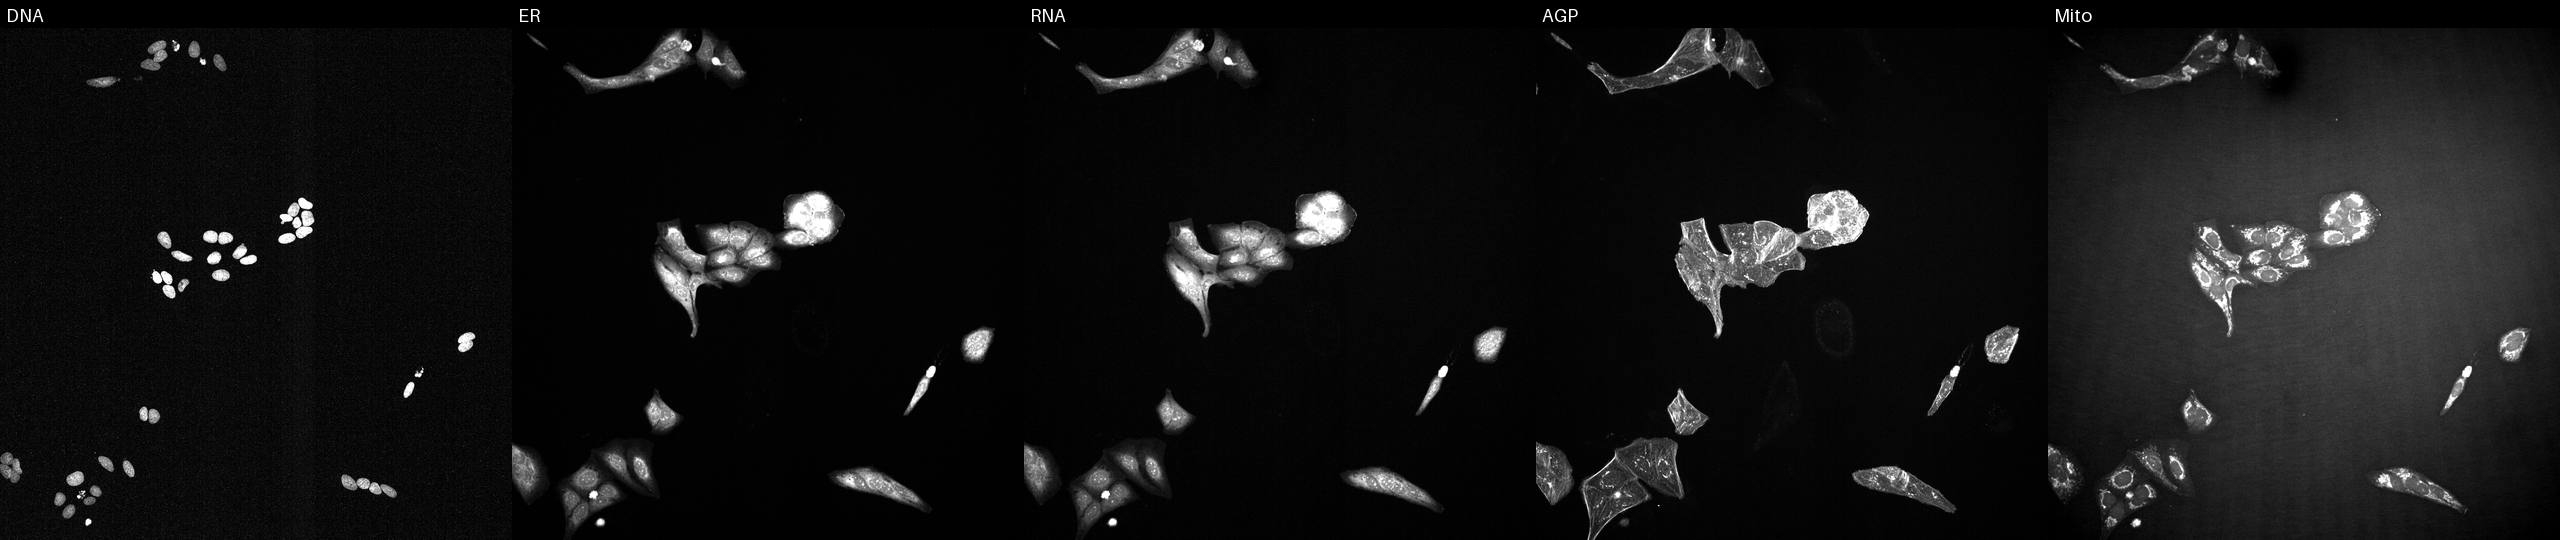
High-content fluorescence microscopy (Cell Painting). Cell line: U2OS. Perturbation: exposed to a small-molecule compound (InChIKey ZWVZORIKUNOTCS-UHFFFAOYSA-N) (JUMP id JCP2022_116188). The five panels, left to right, show DNA (nuclei); ER (endoplasmic reticulum); RNA (nucleoli and cytoplasmic RNA); AGP (actin cytoskeleton, Golgi, and plasma membrane); Mito (mitochondria). Source 2, plate 1053599503, well B20.